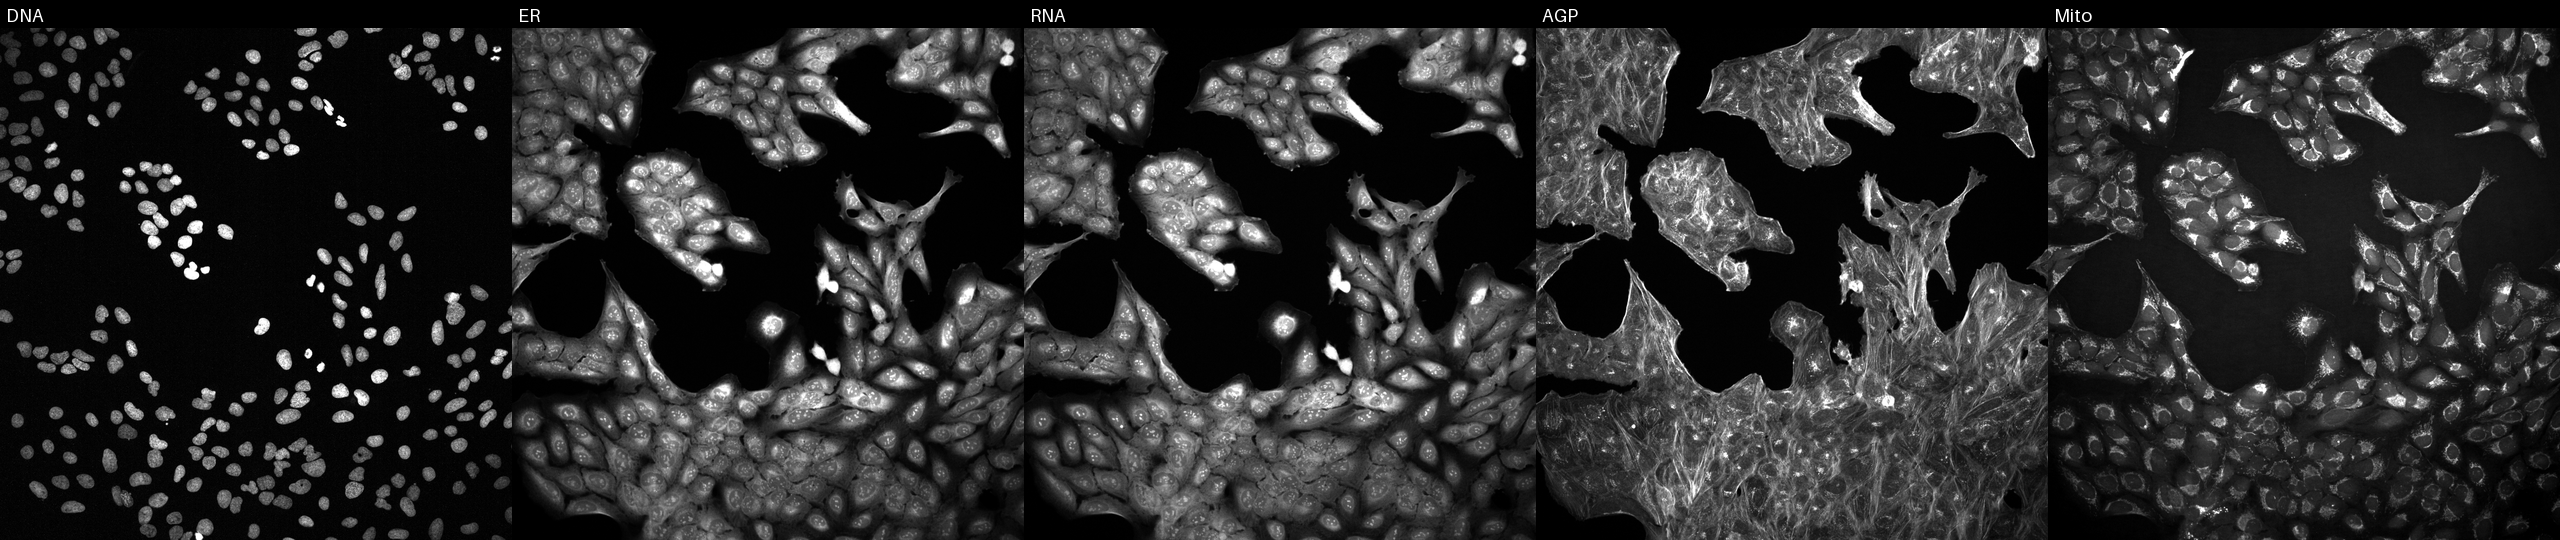
From left to right: Hoechst 33342, concanavalin A, SYTO 14, phalloidin and WGA, MitoTracker. U2OS osteosarcoma cells perturbed with a small-molecule compound (JUMP id JCP2022_081637). Cell Painting assay, JUMP-CP dataset. Source 2, plate 1053601756, well I13.